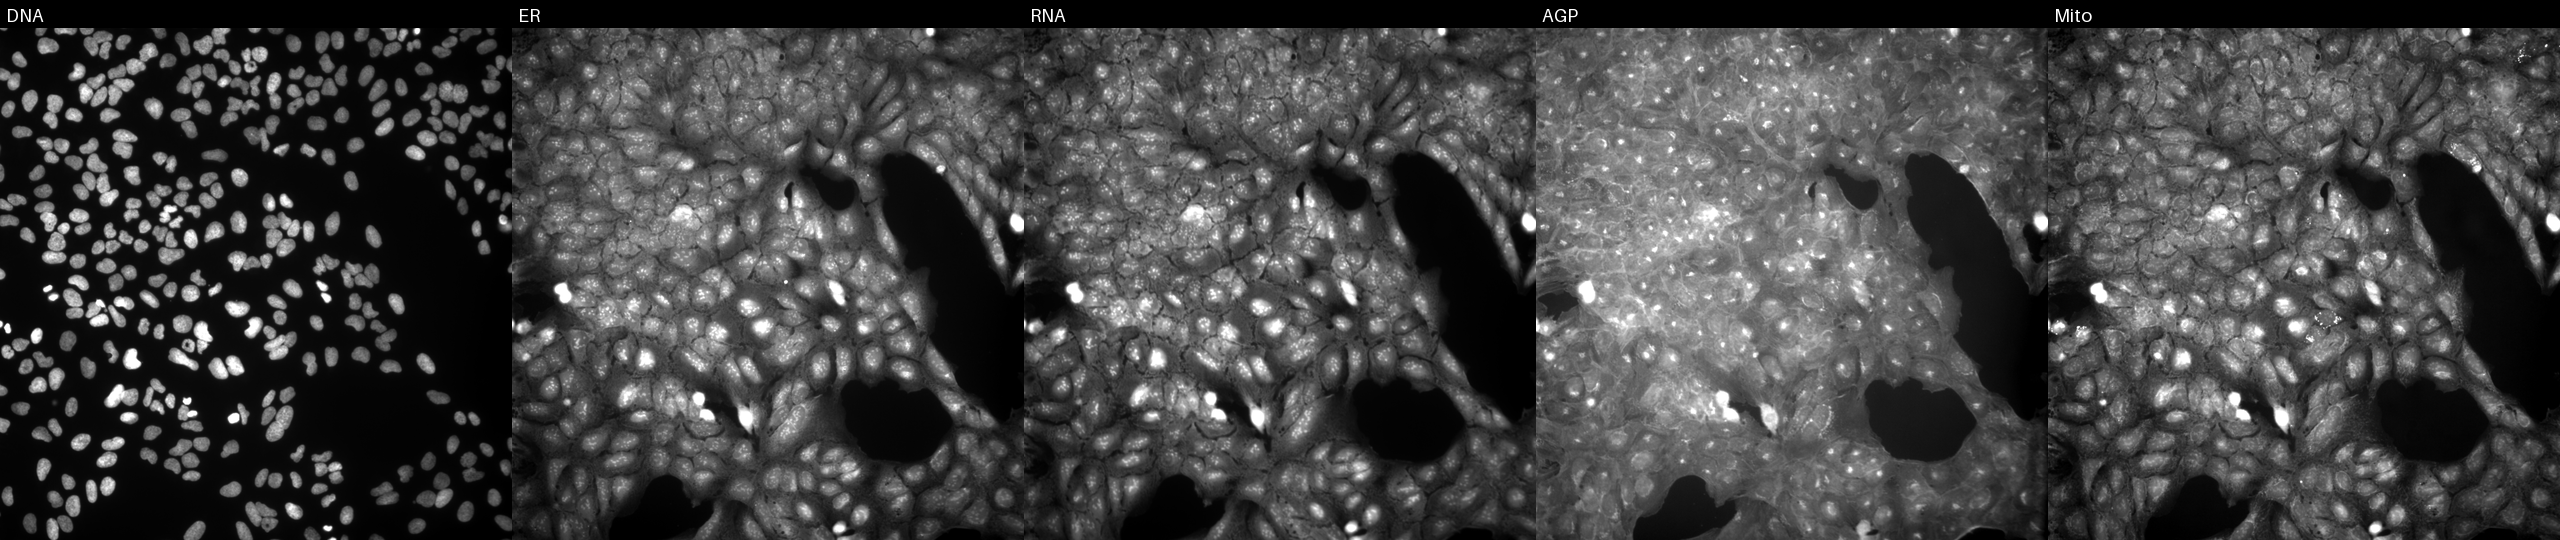
This image strip shows the five Cell Painting channels for a single field of U2OS cells exposed to a small-molecule compound [SMILES: C=CCN(c1nc(C)c(Br)c(OC)n1)S(=O)(=O)c1ccc(C)cc1]. Panels show, left to right, DNA, ER, RNA, AGP, and Mito. Source 9, plate GR00003381, well G28.